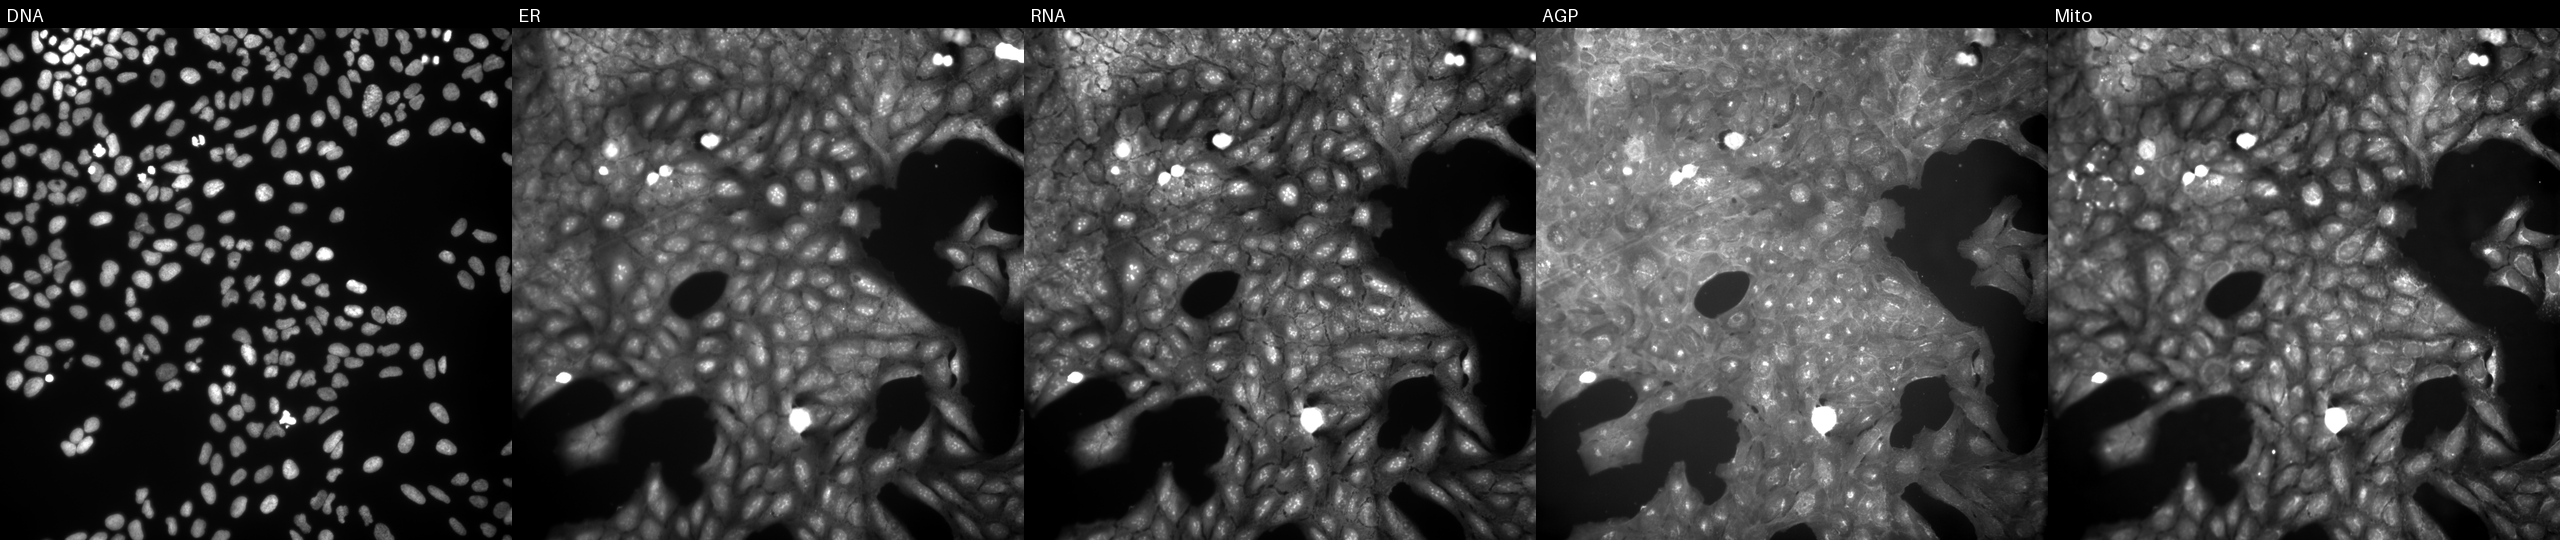
High-content fluorescence microscopy (Cell Painting). Cell line: U2OS. Perturbation: treated with a small-molecule compound (InChIKey JOMVZNNWFRXFAA-UHFFFAOYSA-N). Channels (left→right): DNA (nuclei); ER (endoplasmic reticulum); RNA (nucleoli and cytoplasmic RNA); AGP (actin cytoskeleton, Golgi, and plasma membrane); Mito (mitochondria). Source 9, plate GR00003381, well G42.